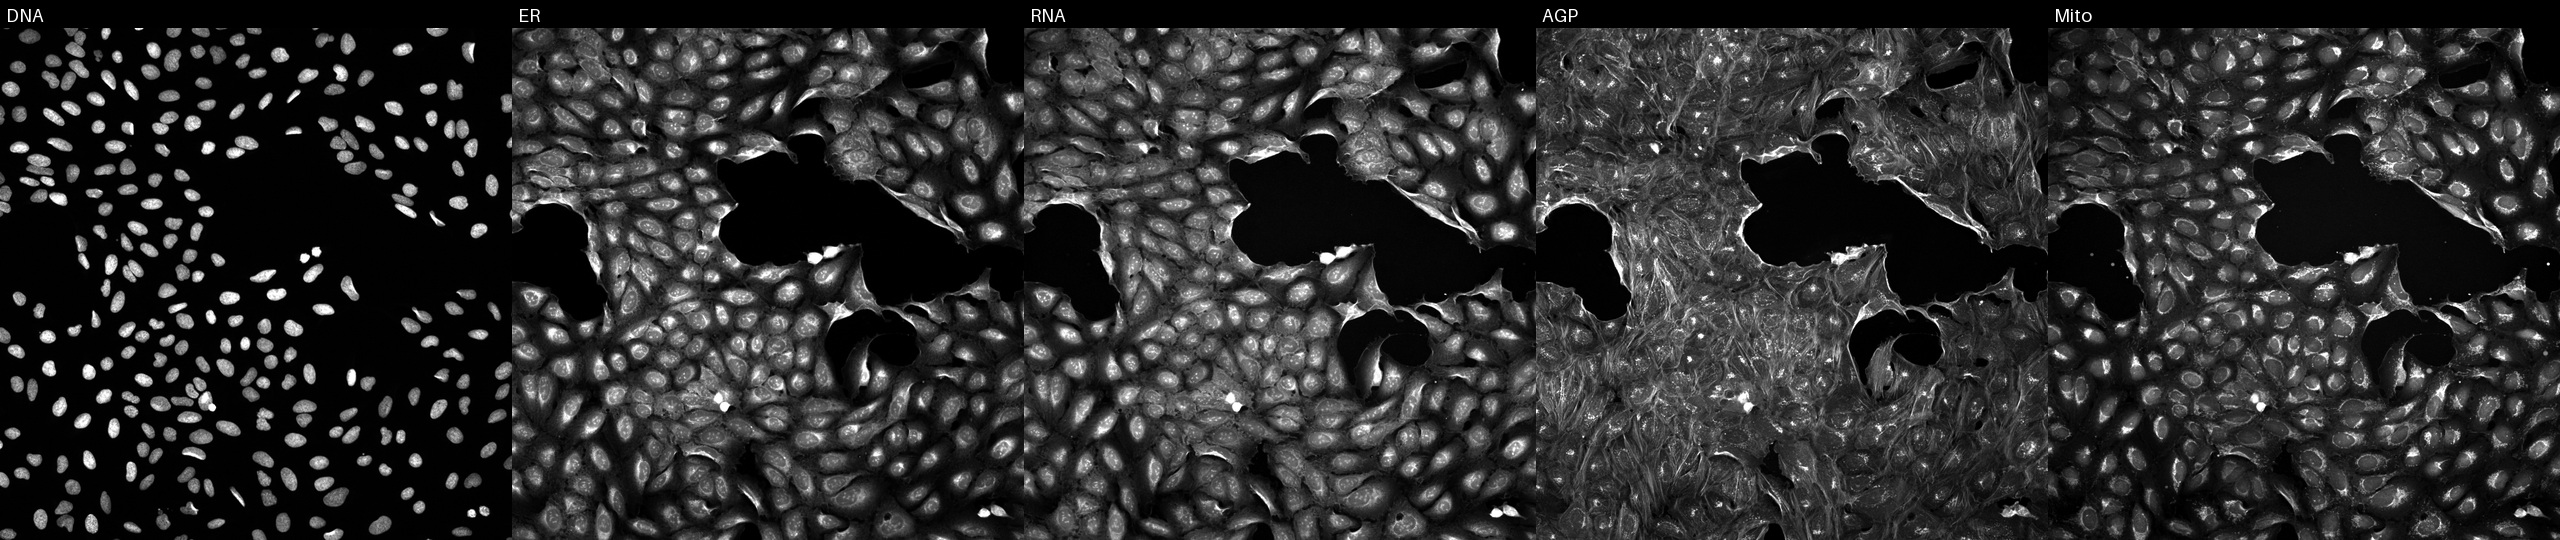
High-content fluorescence microscopy (Cell Painting). Cell line: U2OS. Perturbation: treated with a small-molecule compound [SMILES: OCc1ccc(CO)o1] (JUMP id JCP2022_017914). Panels show, left to right, DNA (nuclei); ER (endoplasmic reticulum); RNA (nucleoli and cytoplasmic RNA); AGP (actin cytoskeleton, Golgi, and plasma membrane); Mito (mitochondria).